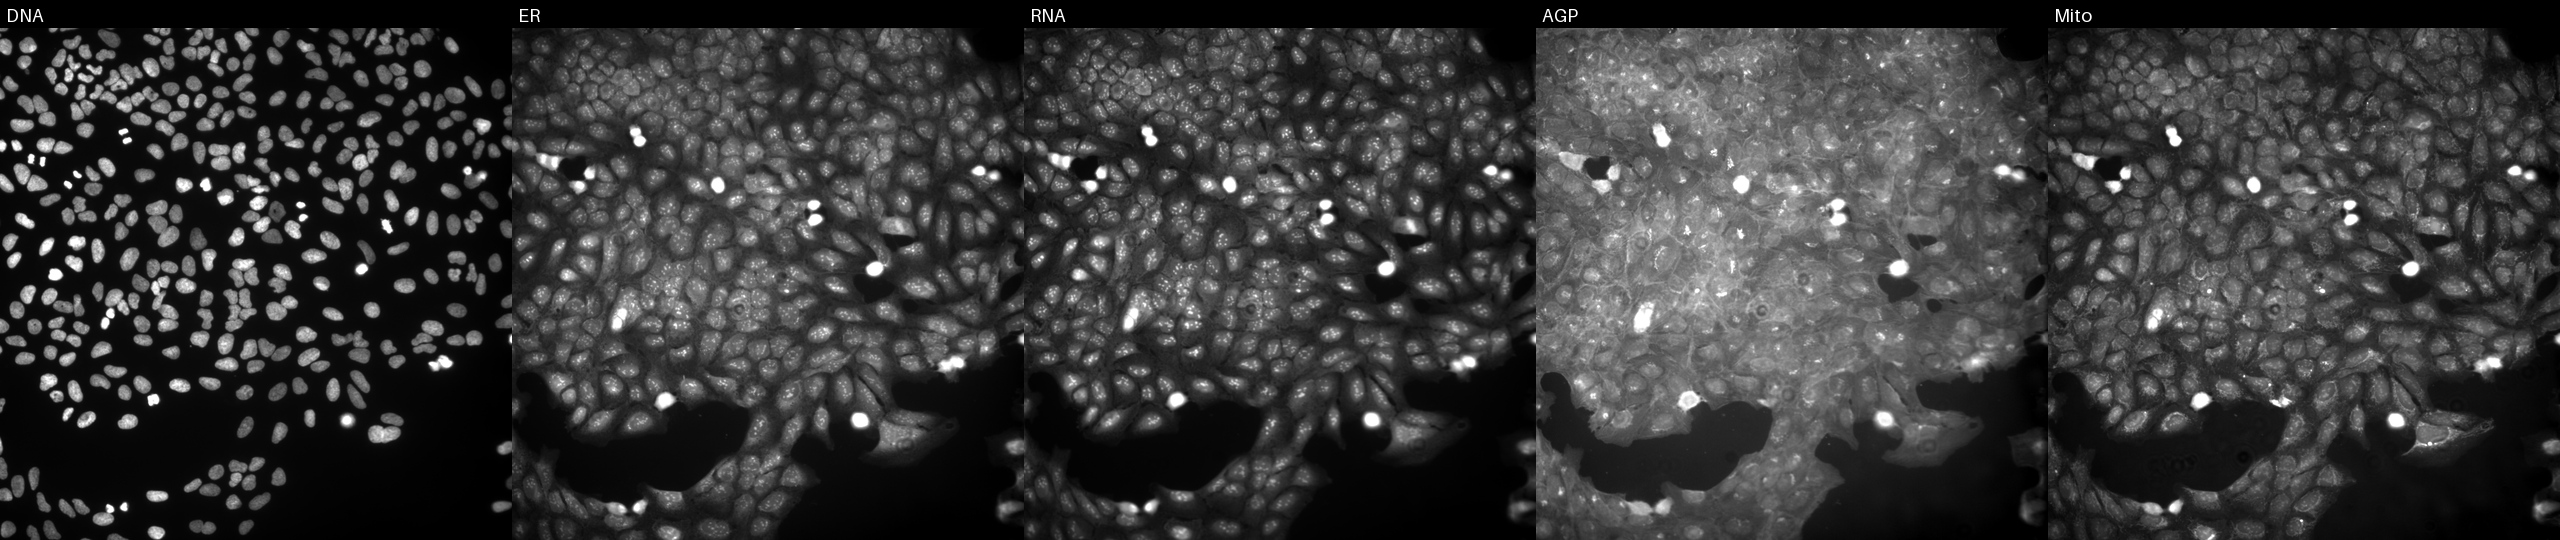
JUMP Cell Painting — COMPOUND plate. U2OS cells exposed to a small-molecule compound (InChIKey JVUHNUSVIURRRK-UHFFFAOYSA-N) (JUMP id JCP2022_042452). From left to right: Hoechst 33342, concanavalin A, SYTO 14, phalloidin and WGA, MitoTracker. Source 9, plate GR00003382, well P36.